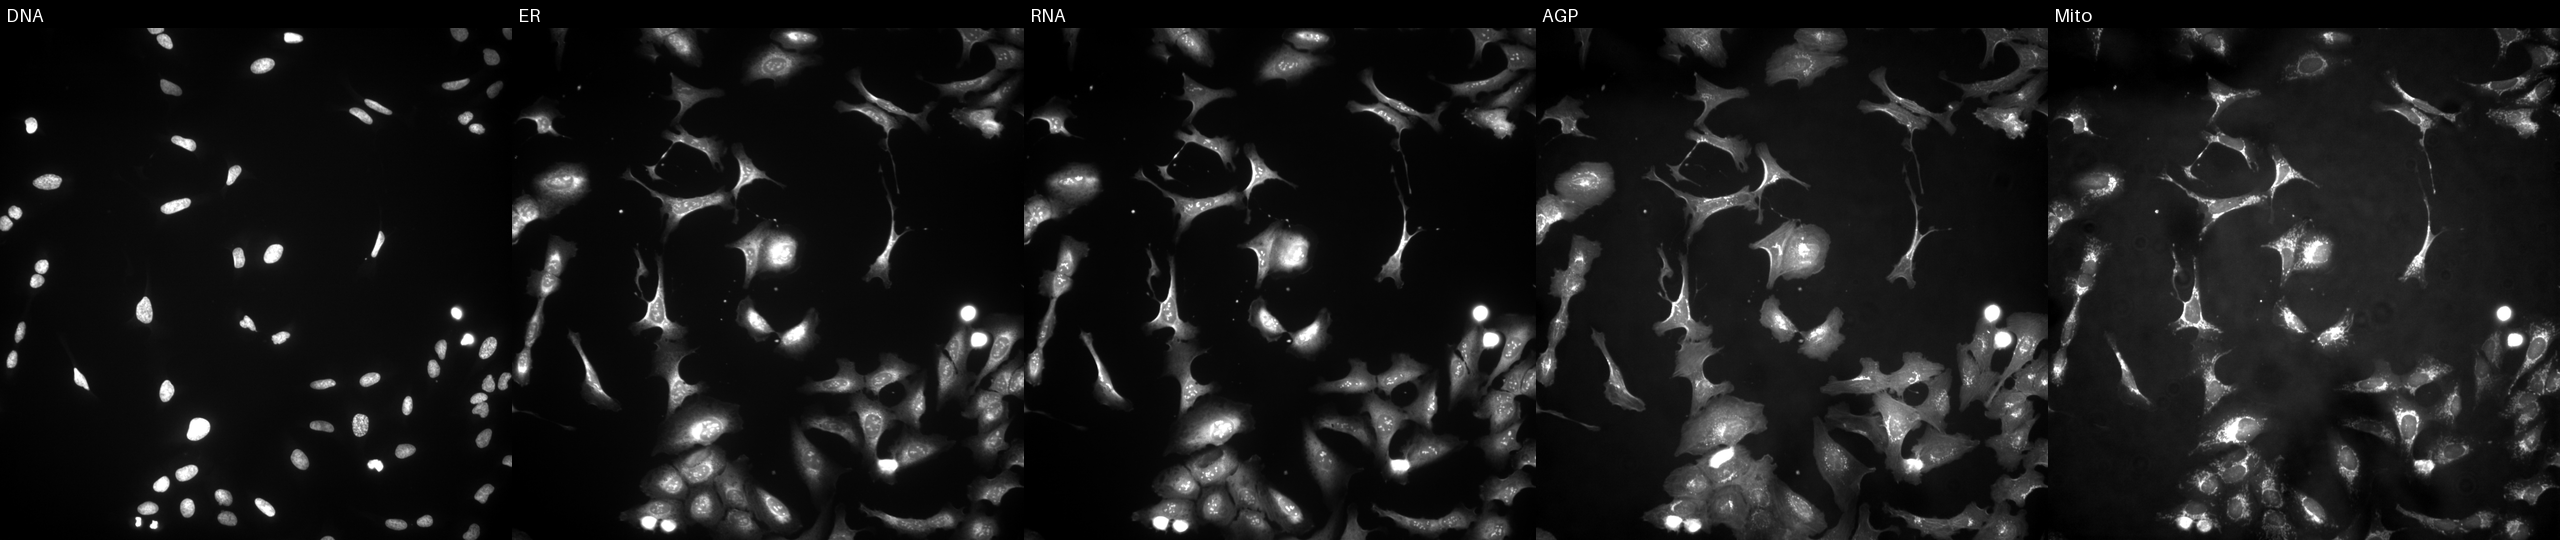
High-content fluorescence microscopy (Cell Painting). Cell line: U2OS. Perturbation: transduced with an ORF construct for DDX39A (JUMP id JCP2022_902207). Panels show, left to right, DNA, ER, RNA, AGP, and Mito.